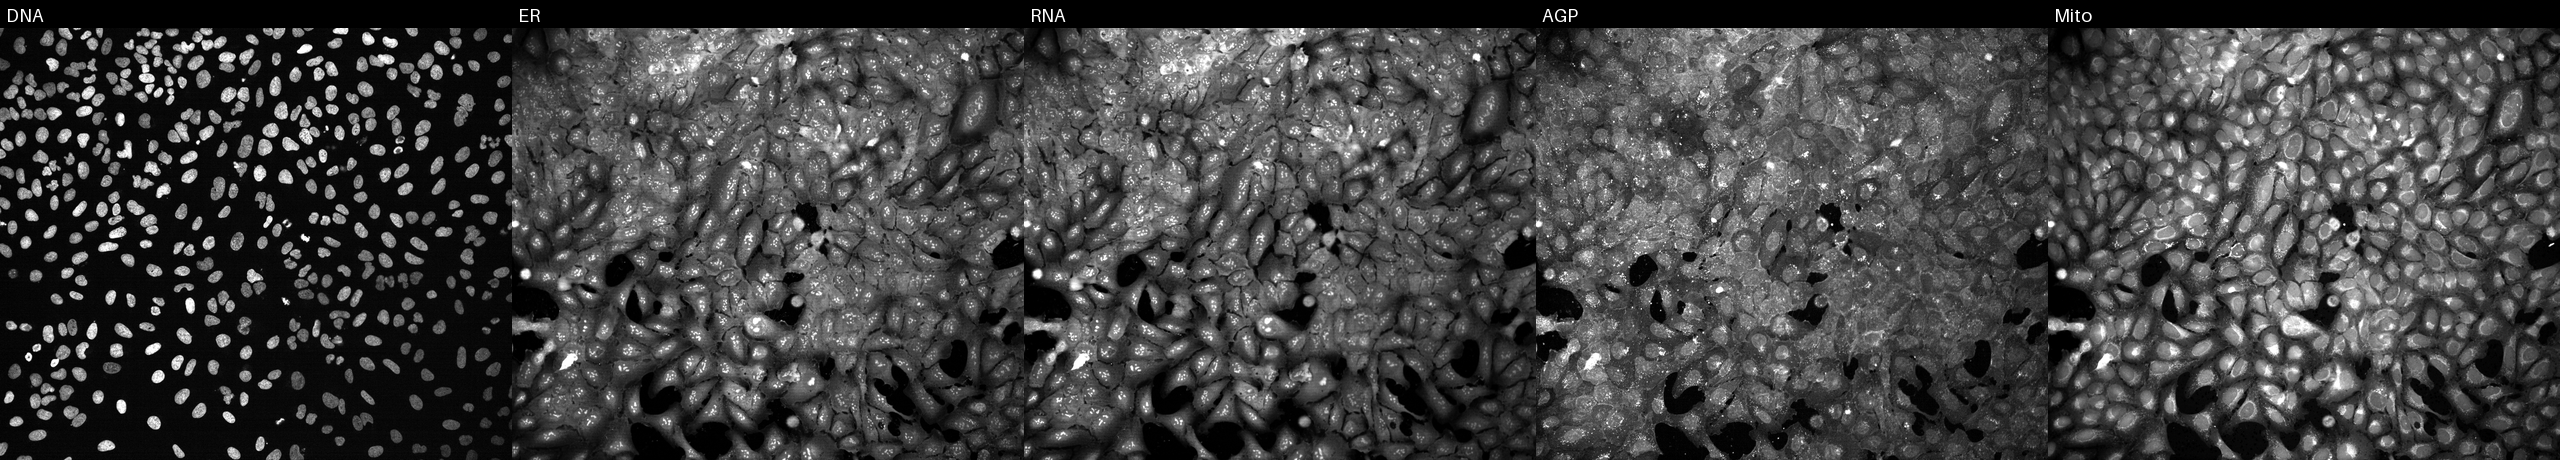
U2OS cells, Cell Painting assay, following CRISPR knockout of IL1RAPL1. The five panels, left to right, show Hoechst 33342, concanavalin A, SYTO 14, phalloidin and WGA, MitoTracker. Each panel is percentile-stretched 16-bit fluorescence.